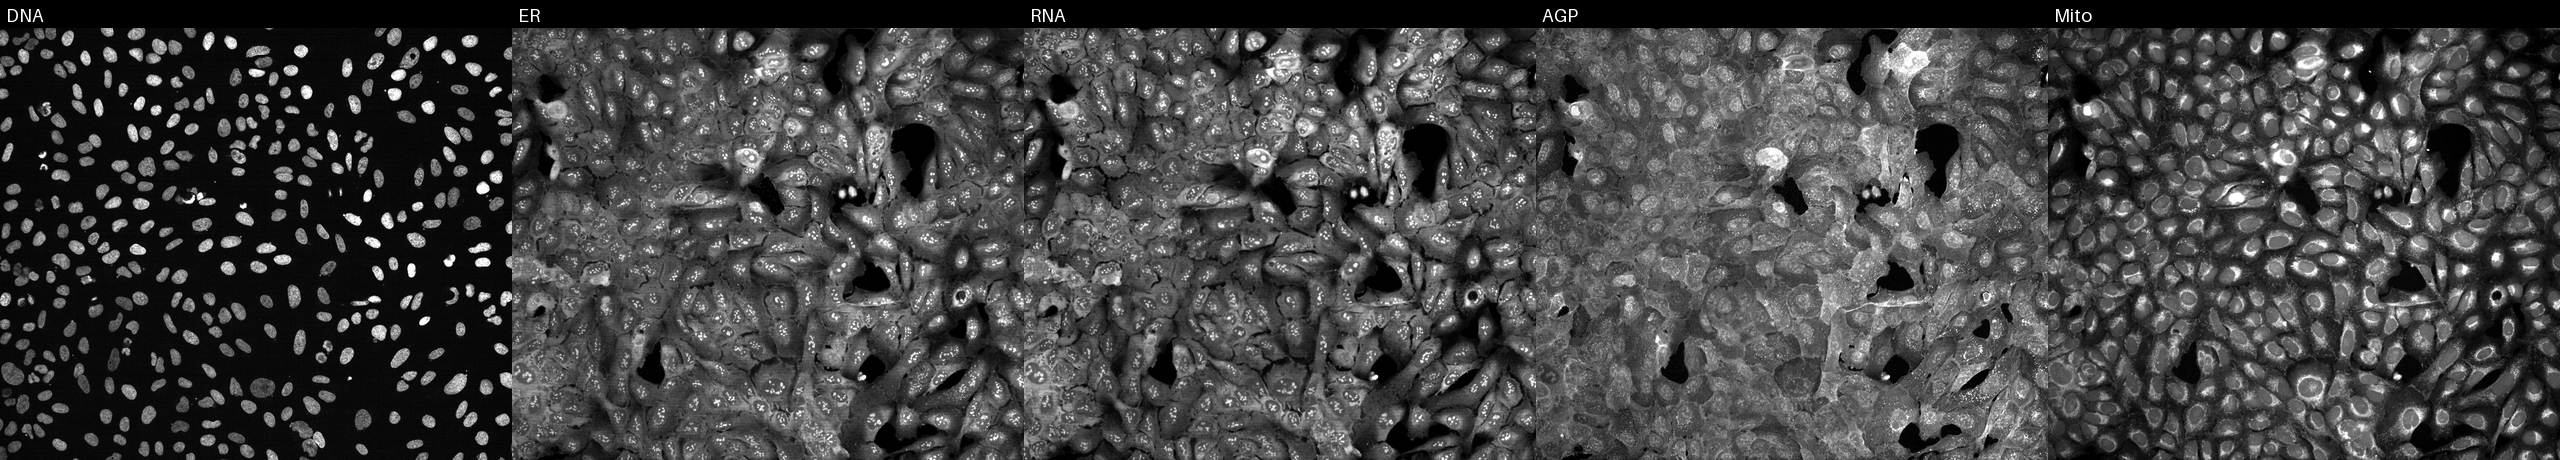
Five-channel Cell Painting image of U2OS cells with CS knocked out by CRISPR. Channels (left→right): DNA, ER, RNA, AGP, and Mito.